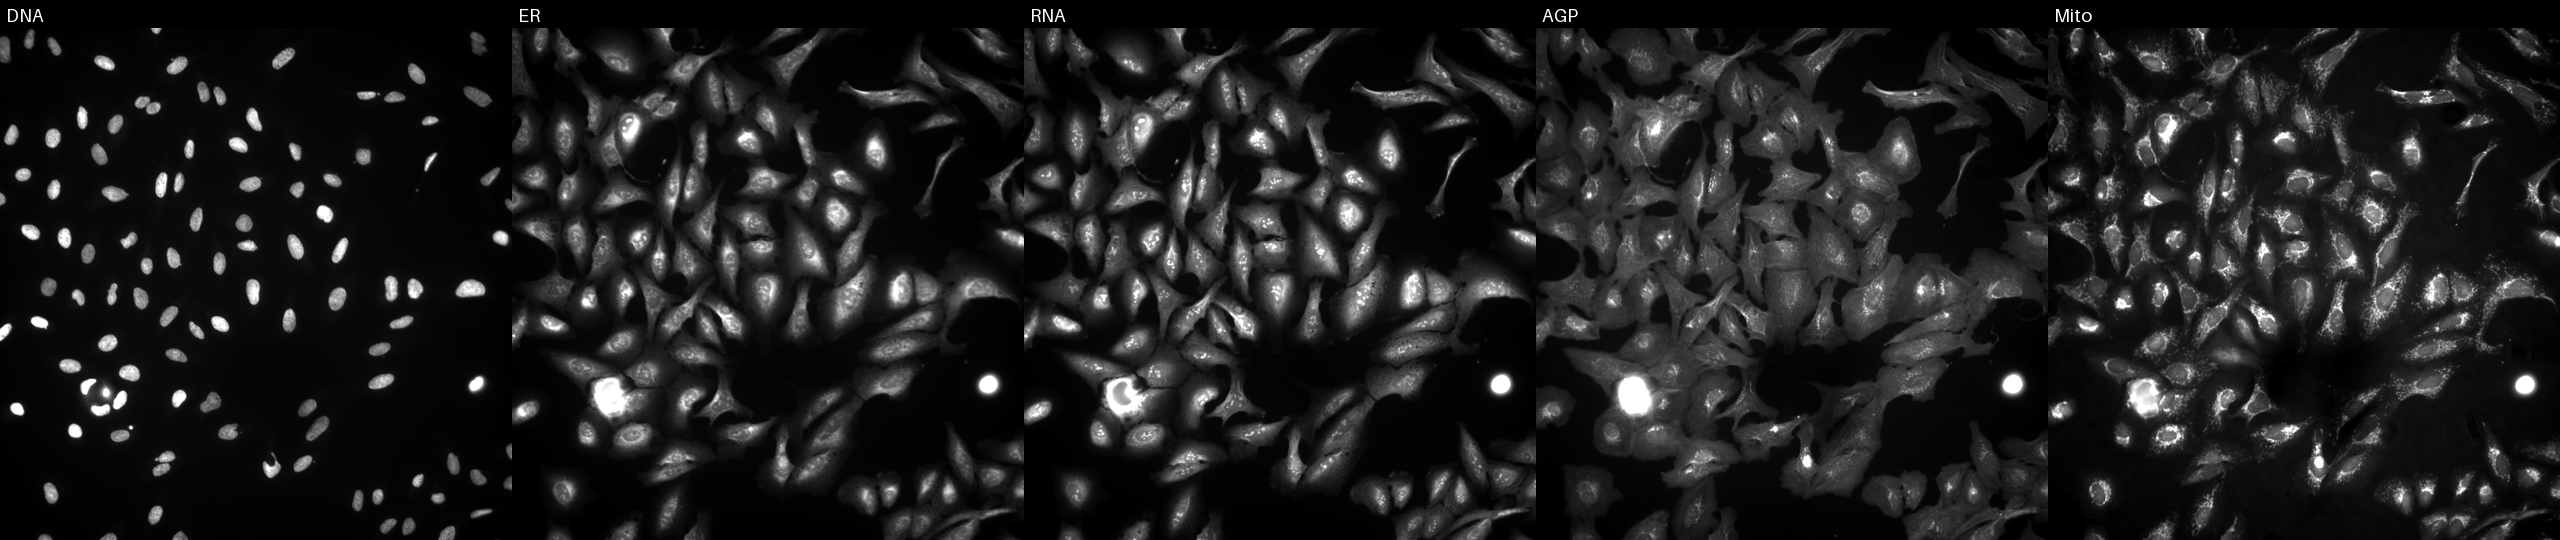
High-content fluorescence microscopy (Cell Painting). Cell line: U2OS. Perturbation: overexpressing SIGLECL1 via ORF transduction. From left to right: Hoechst 33342, concanavalin A, SYTO 14, phalloidin and WGA, MitoTracker. Source 4, plate BR00124790, well D21.